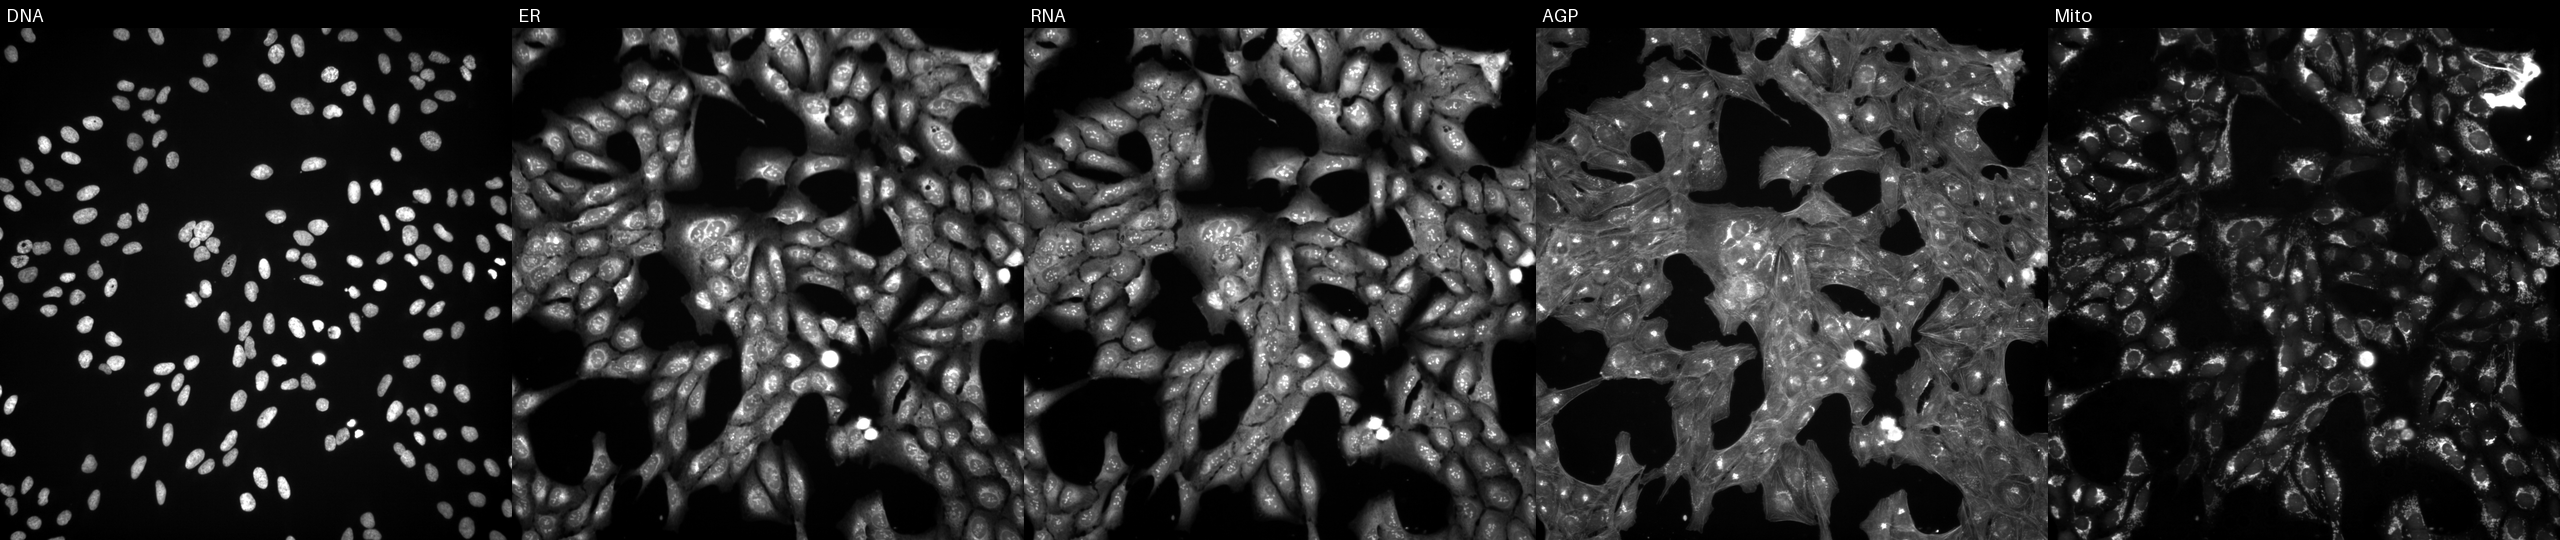
The five panels, left to right, show DNA, ER, RNA, AGP, and Mito. U2OS osteosarcoma cells treated with a small-molecule compound (InChIKey FBPUCVSSCUIVFB-UHFFFAOYSA-N). Cell Painting assay, JUMP-CP dataset. Source 3, plate BR5867b3, well N15.